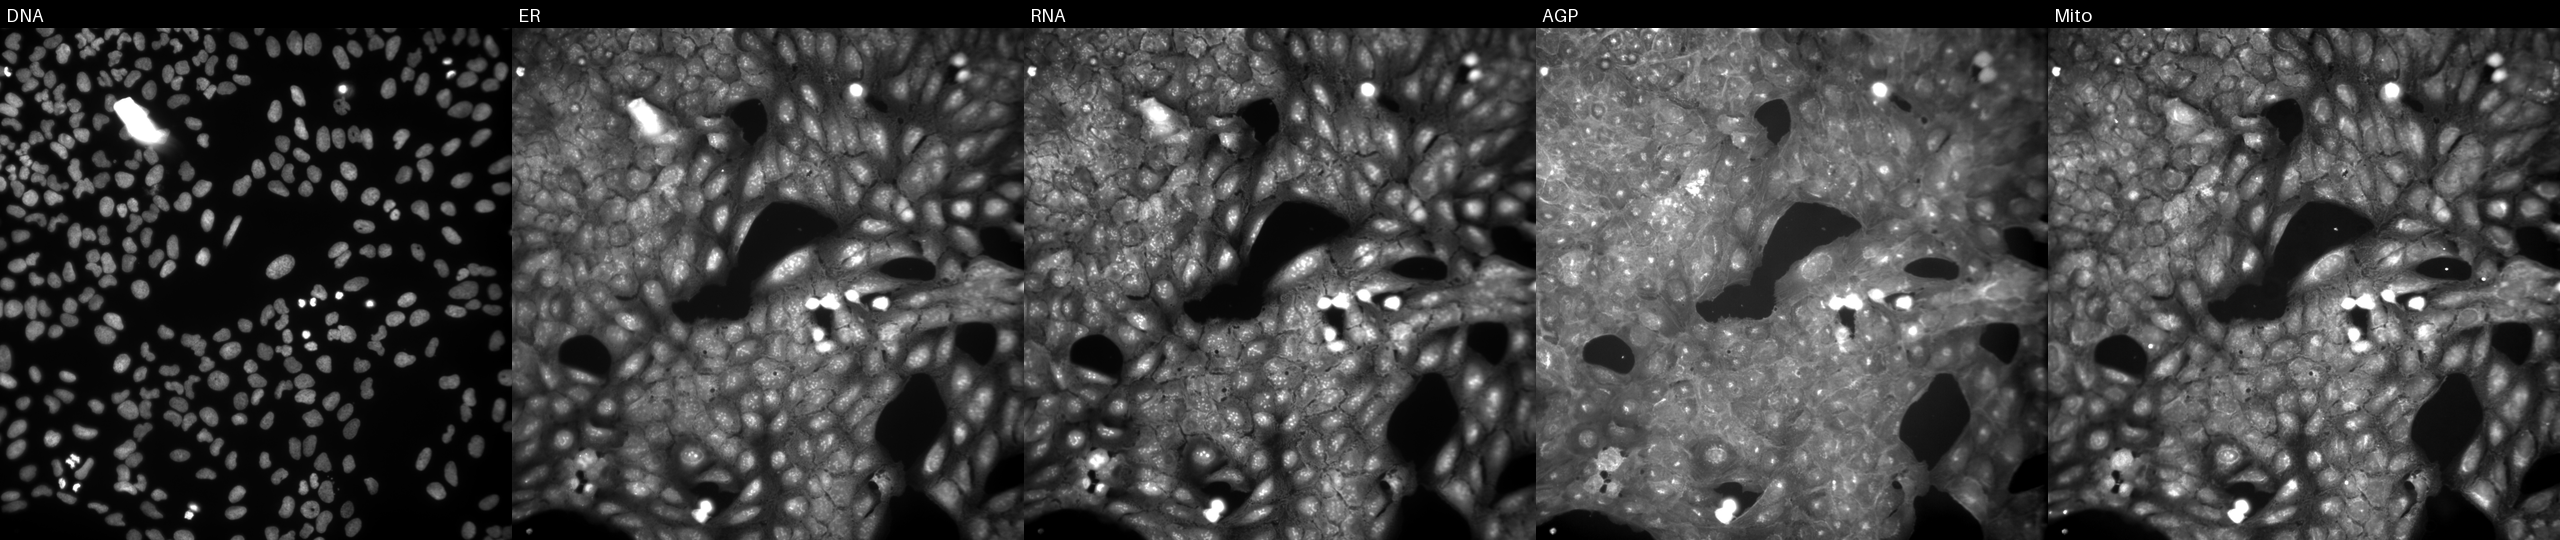
U2OS cells, Cell Painting assay, treated with DMSO vehicle only (negative control) (JUMP id JCP2022_033924). From left to right: DNA, ER, RNA, AGP, and Mito. Each panel is percentile-stretched 16-bit fluorescence.